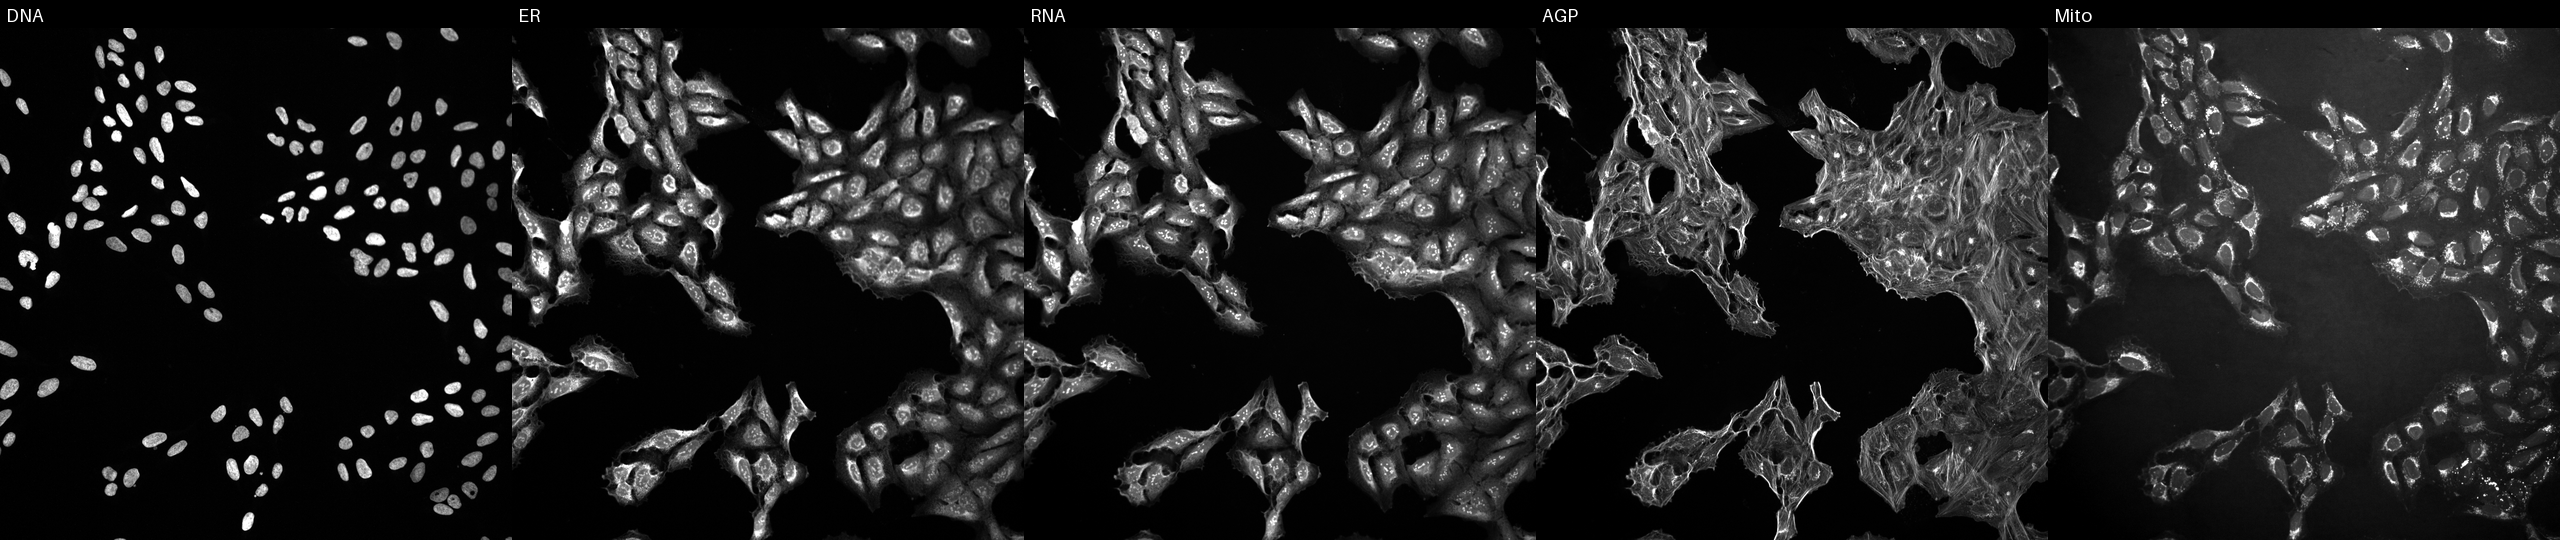
High-content fluorescence microscopy (Cell Painting). Cell line: U2OS. Perturbation: treated with a small-molecule compound (InChIKey ZQPXNYLXYNRFNP-UHFFFAOYSA-N) (JUMP id JCP2022_115049). From left to right: DNA, ER, RNA, AGP, and Mito.